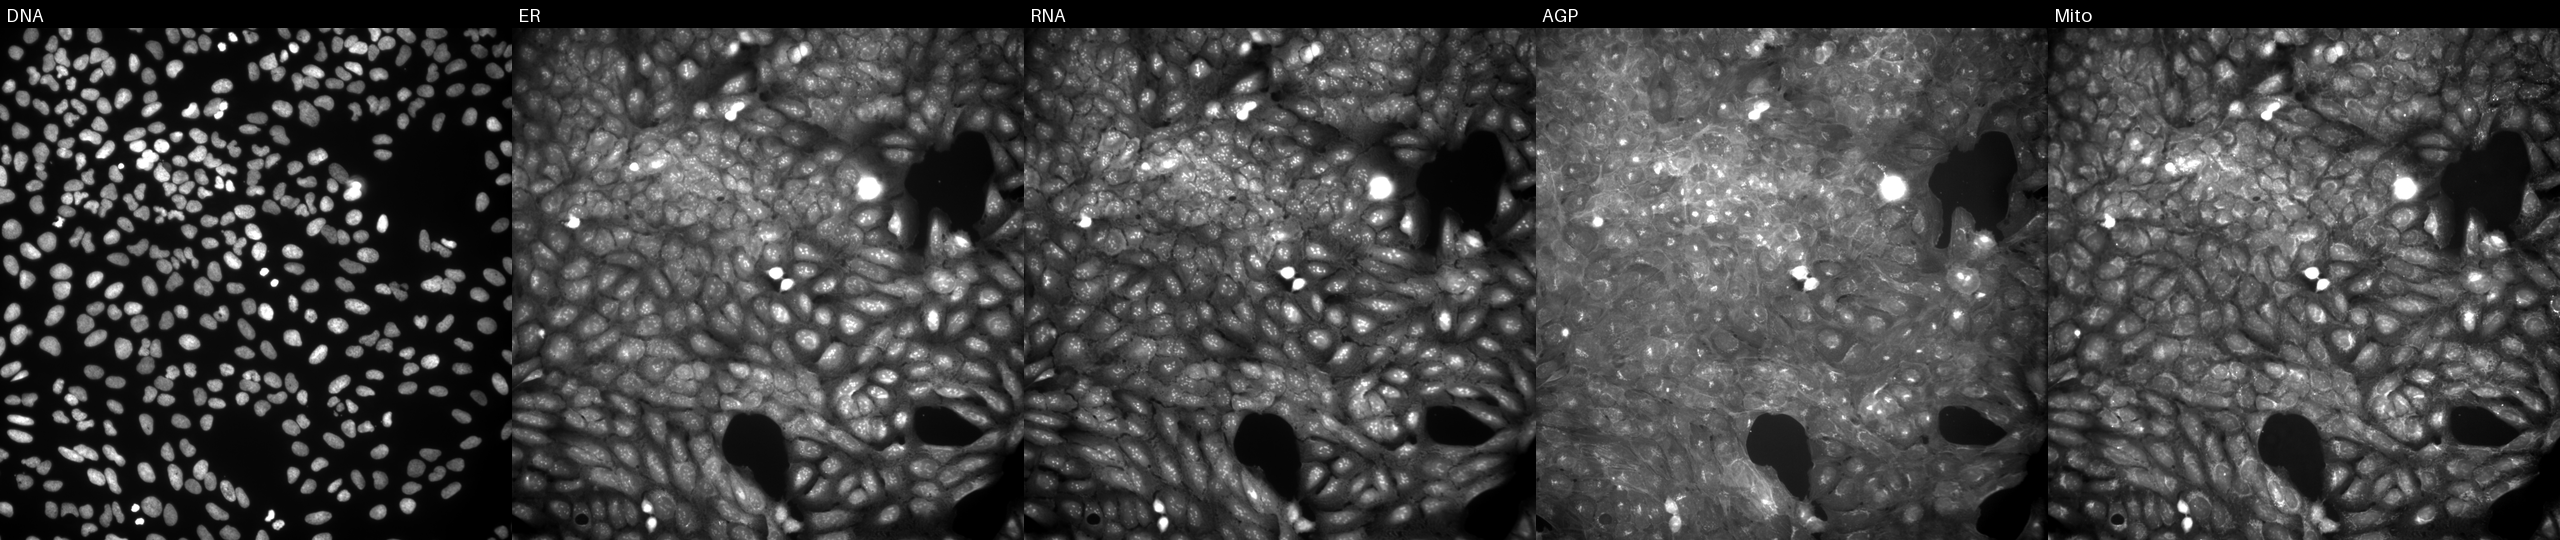
U2OS cells, Cell Painting assay, exposed to a small-molecule compound (InChIKey KZOADQRVVFSXQY-UHFFFAOYSA-N). Channels (left→right): DNA, ER, RNA, AGP, and Mito. Each panel is percentile-stretched 16-bit fluorescence. Source 9, plate GR00003381, well M38.